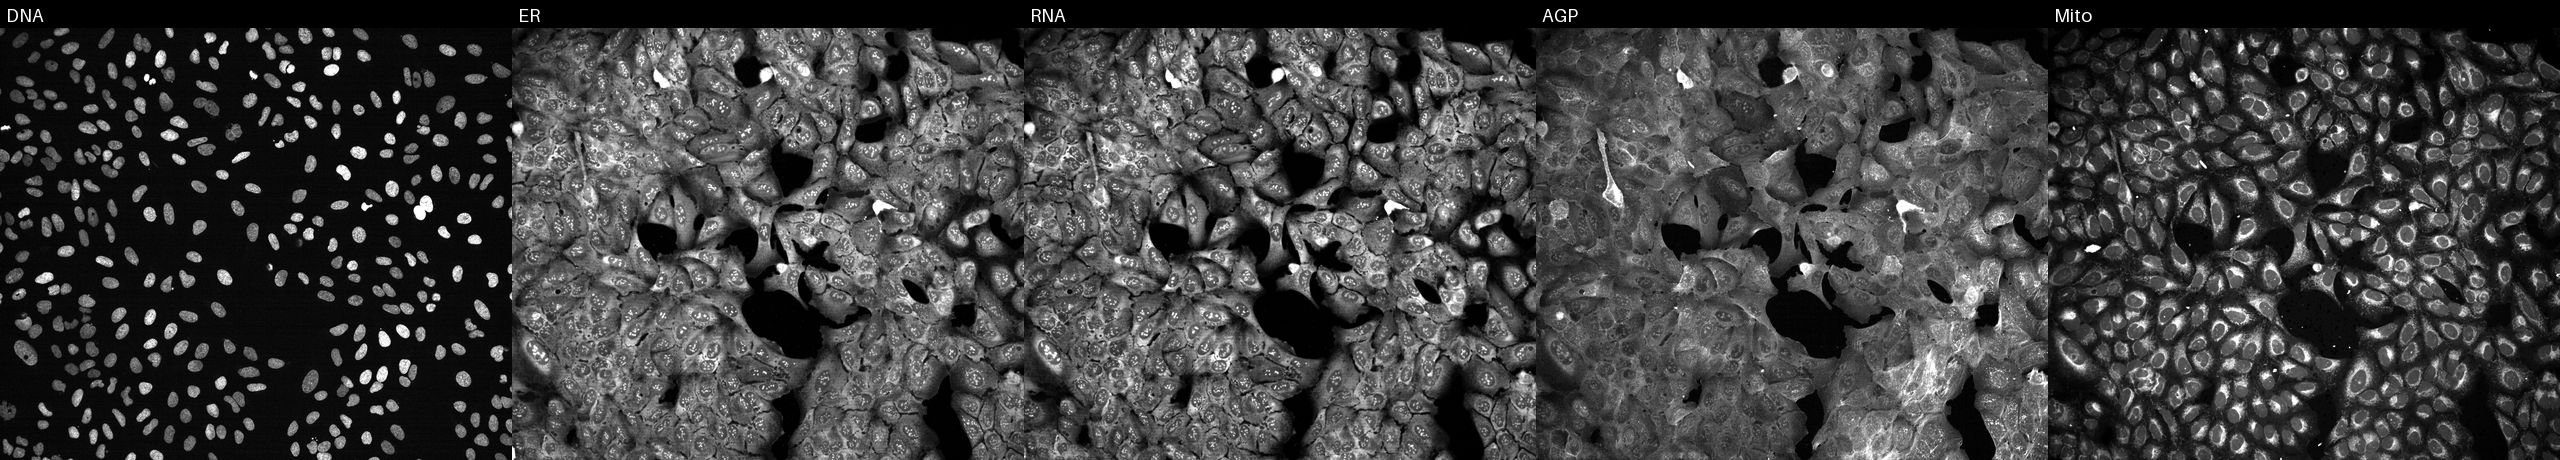
Five-channel Cell Painting image of U2OS cells with PADI3 knocked out by CRISPR. From left to right: DNA, ER, RNA, AGP, and Mito.